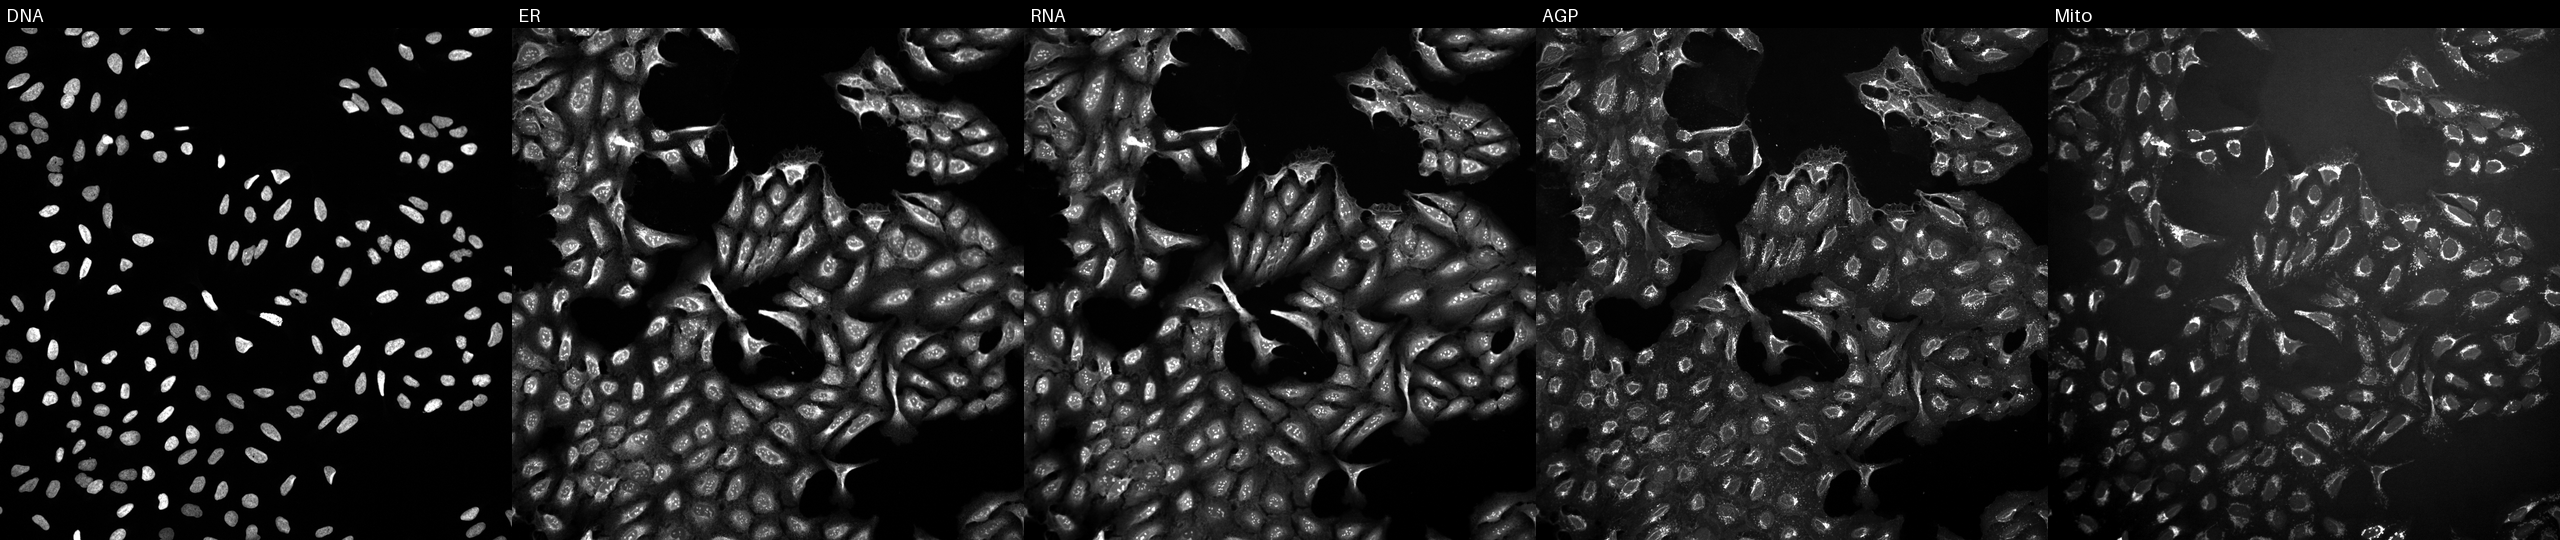
U2OS cells, Cell Painting assay, treated with a small-molecule compound (InChIKey PZBPKYOVPCNPJY-UHFFFAOYSA-N) (JUMP id JCP2022_071910). Panels show, left to right, DNA (nuclei); ER (endoplasmic reticulum); RNA (nucleoli and cytoplasmic RNA); AGP (actin cytoskeleton, Golgi, and plasma membrane); Mito (mitochondria). Each panel is percentile-stretched 16-bit fluorescence. Source 10, plate Dest210803-153958, well J10.